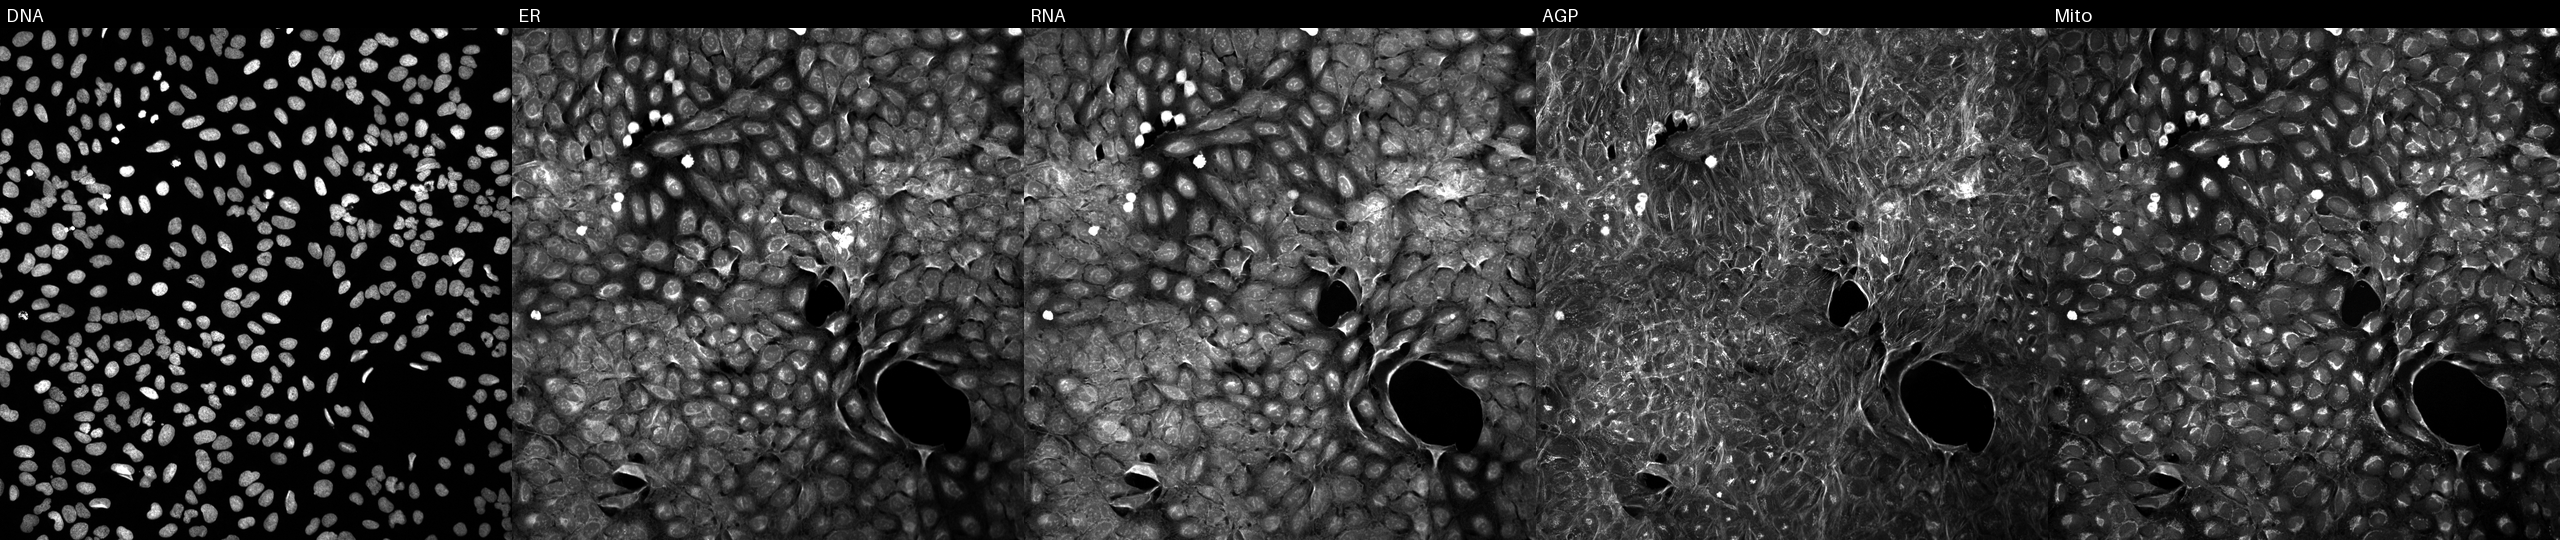
Five-channel Cell Painting image of U2OS cells exposed to a small-molecule compound (InChIKey UQNAFPHGVPVTAL-UHFFFAOYSA-N) [SMILES: NS(=O)(=O)c1cccc2c1c([N+](=O)[O-])cc1[nH]c(=O)c(=O)[nH]c12]. The five panels, left to right, show DNA, ER, RNA, AGP, and Mito. Source 5, plate ACPJUM051, well N23.